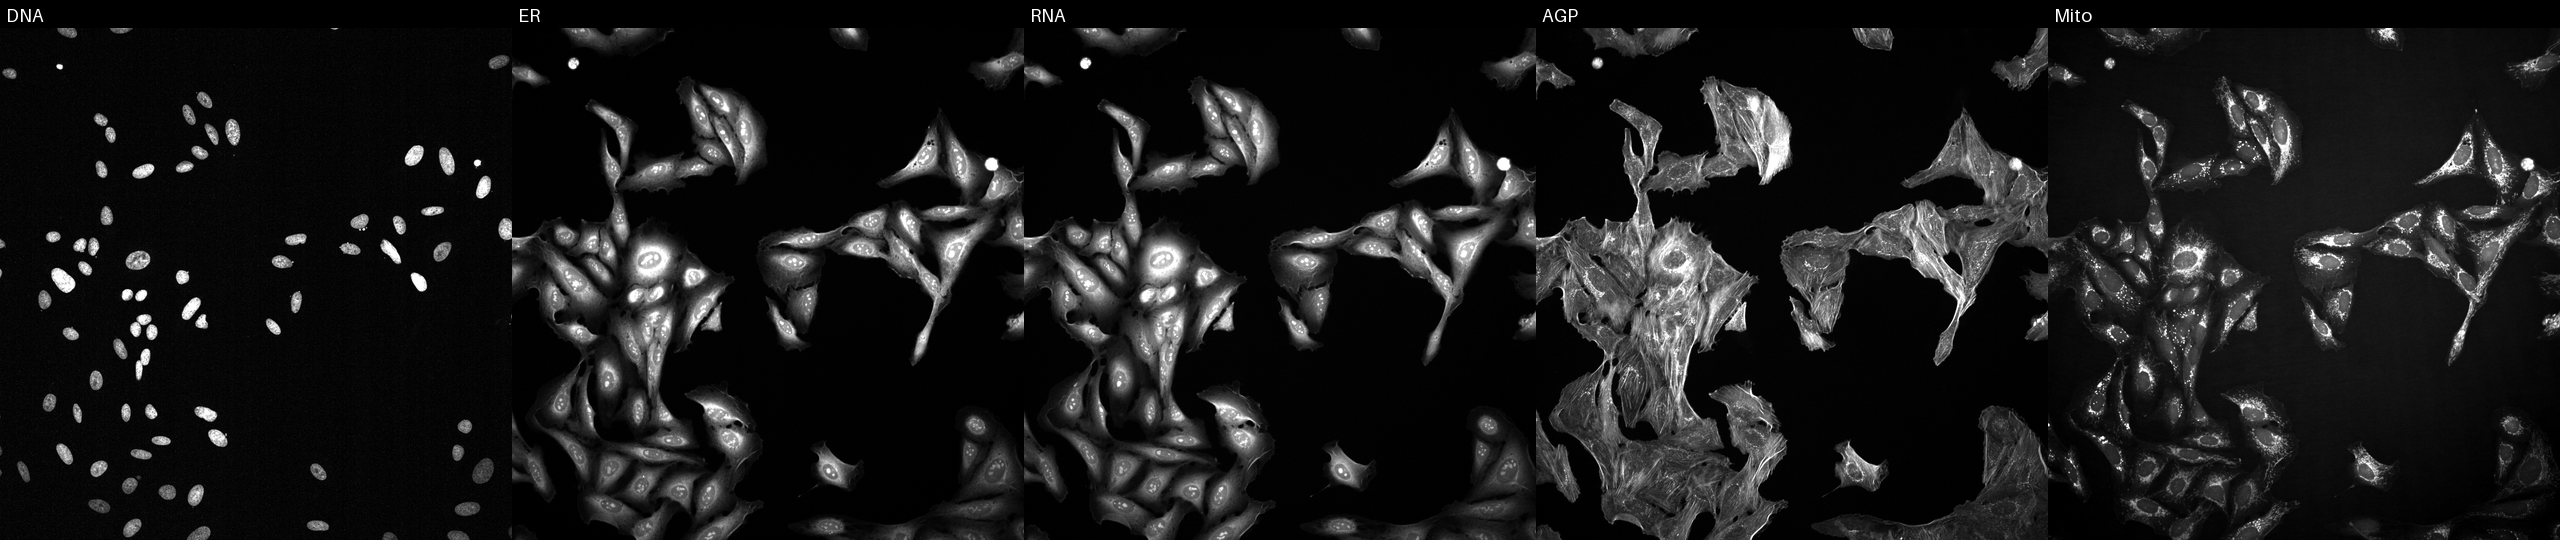
High-content fluorescence microscopy (Cell Painting). Cell line: U2OS. Perturbation: exposed to a small-molecule compound (JUMP id JCP2022_039317). From left to right: Hoechst 33342, concanavalin A, SYTO 14, phalloidin and WGA, MitoTracker.